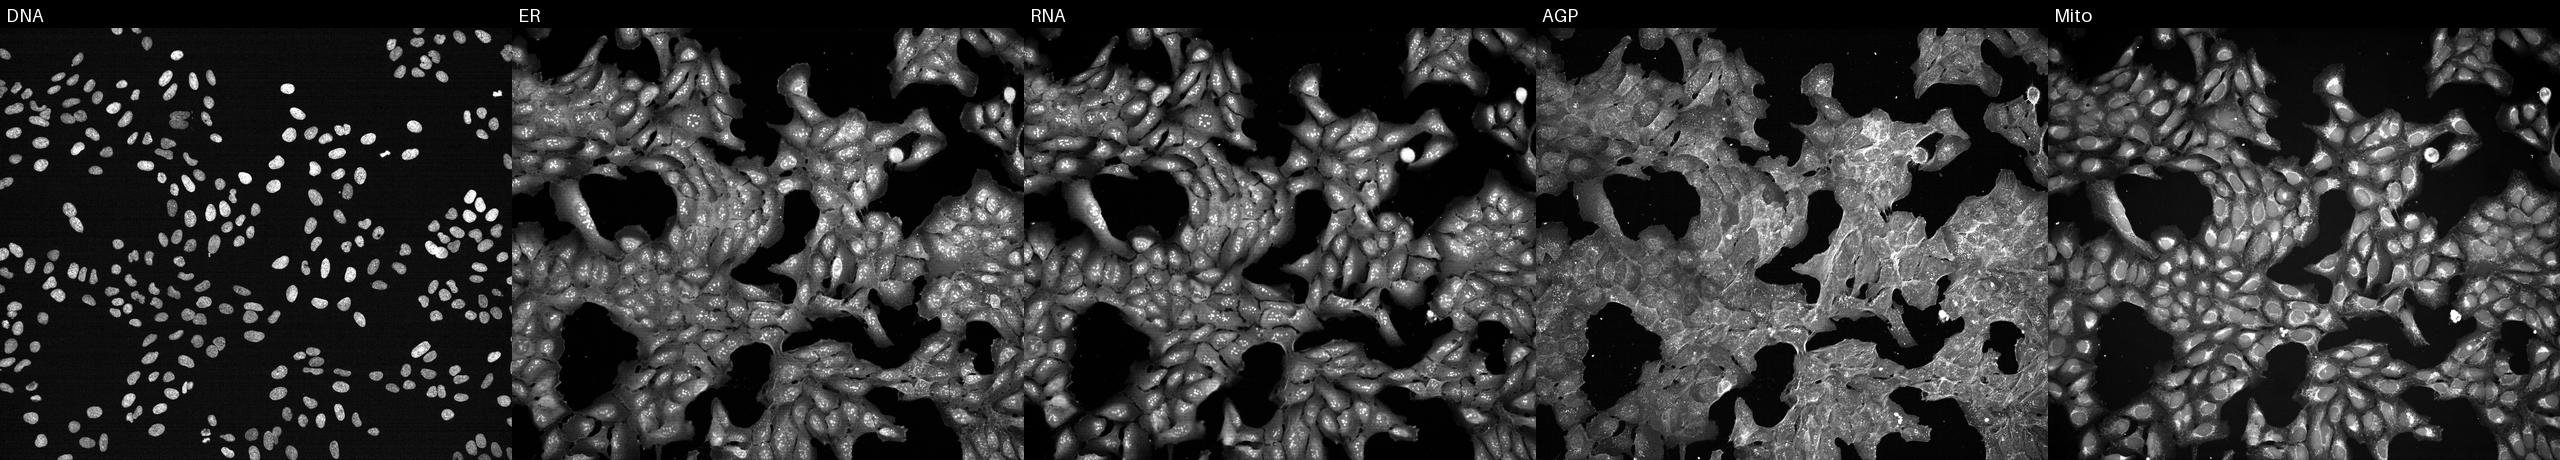
Five-channel Cell Painting image of U2OS cells exposed to DMSO alone as a negative control (JUMP id JCP2022_033924). Channels (left→right): Hoechst 33342, concanavalin A, SYTO 14, phalloidin and WGA, MitoTracker.